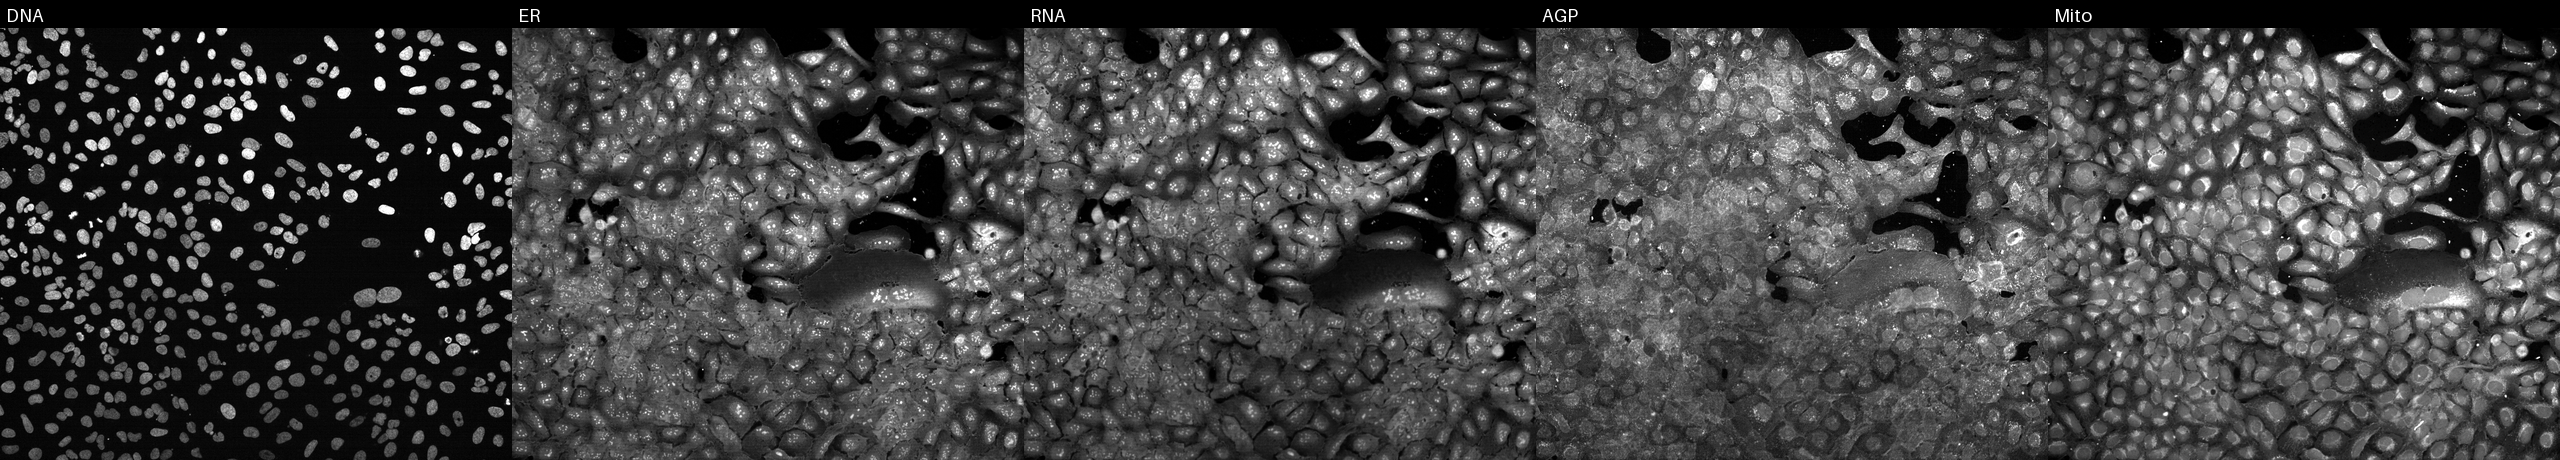
U2OS cells, Cell Painting assay, following CRISPR knockout of ST6GAL2 (JUMP id JCP2022_806804). Panels show, left to right, DNA, ER, RNA, AGP, and Mito. Each panel is percentile-stretched 16-bit fluorescence. Source 13, plate CP-CC9-R1-01, well K04.